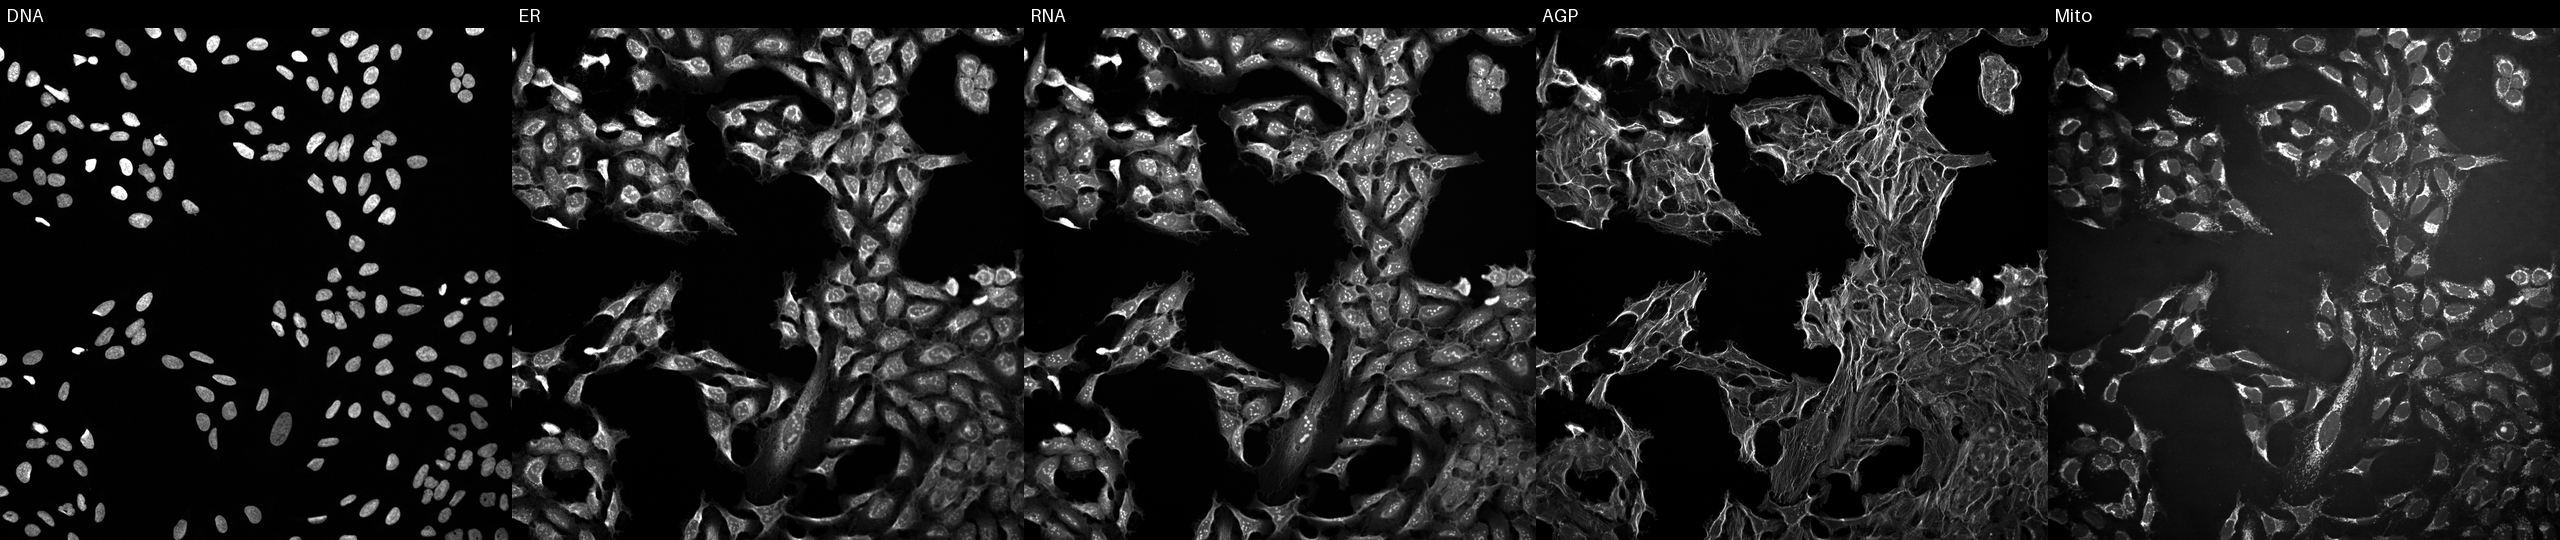
Five-channel Cell Painting image of U2OS cells perturbed with a small-molecule compound (InChIKey RIJLVEAXPNLDTC-UHFFFAOYSA-N) (JUMP id JCP2022_078581). Channels (left→right): DNA, ER, RNA, AGP, and Mito. Source 10, plate Dest210727-153003, well N12.